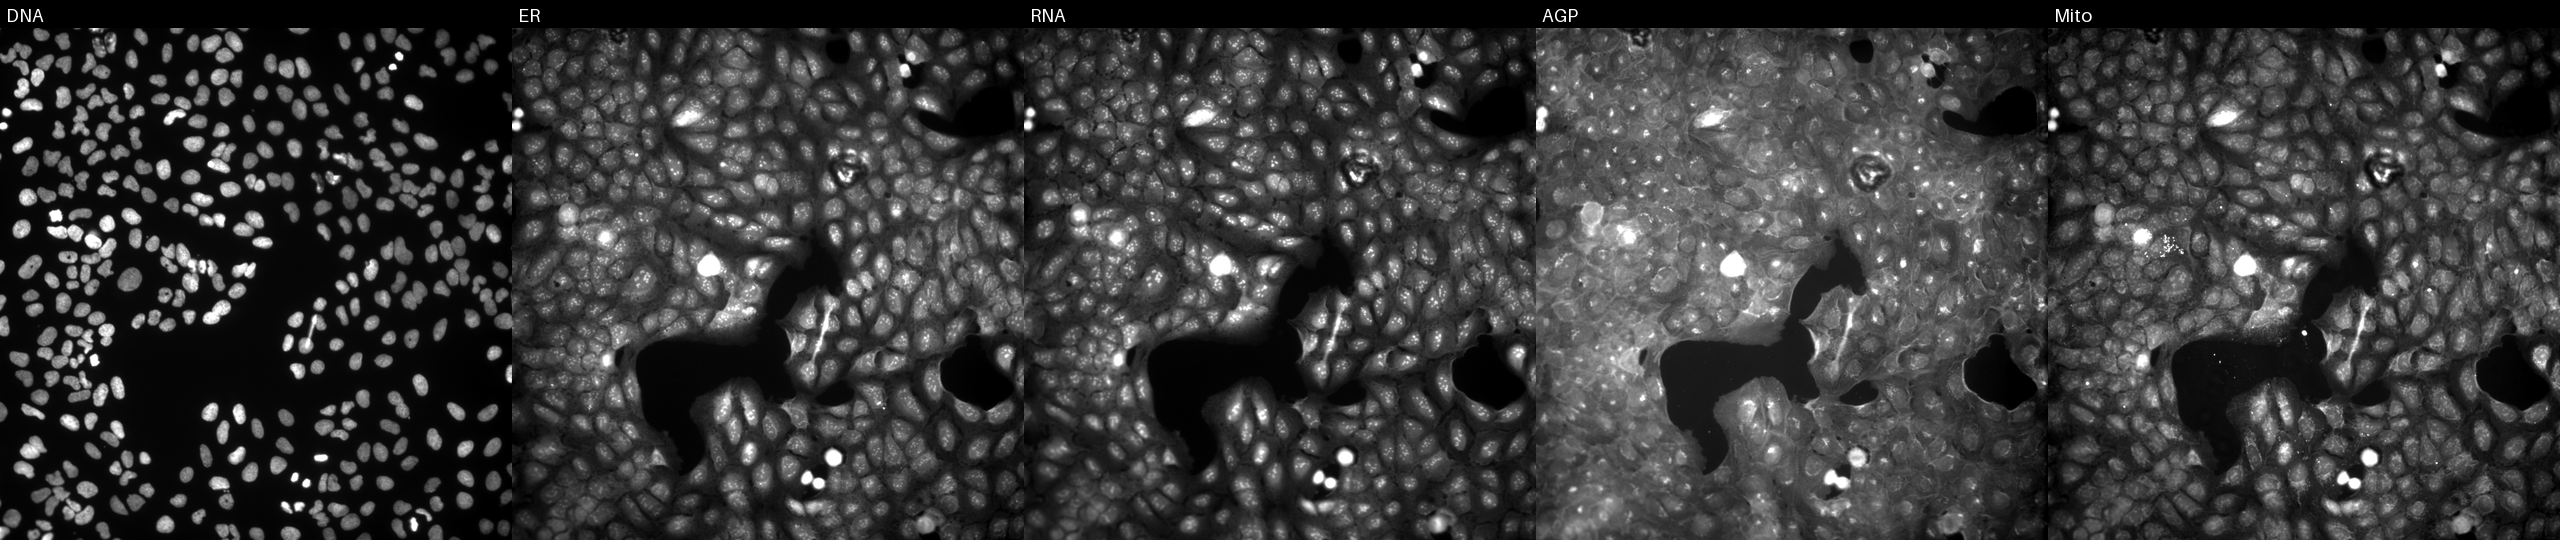
High-content fluorescence microscopy (Cell Painting). Cell line: U2OS. Perturbation: treated with a small-molecule compound (JUMP id JCP2022_038535). The five panels, left to right, show DNA (nuclei); ER (endoplasmic reticulum); RNA (nucleoli and cytoplasmic RNA); AGP (actin cytoskeleton, Golgi, and plasma membrane); Mito (mitochondria).